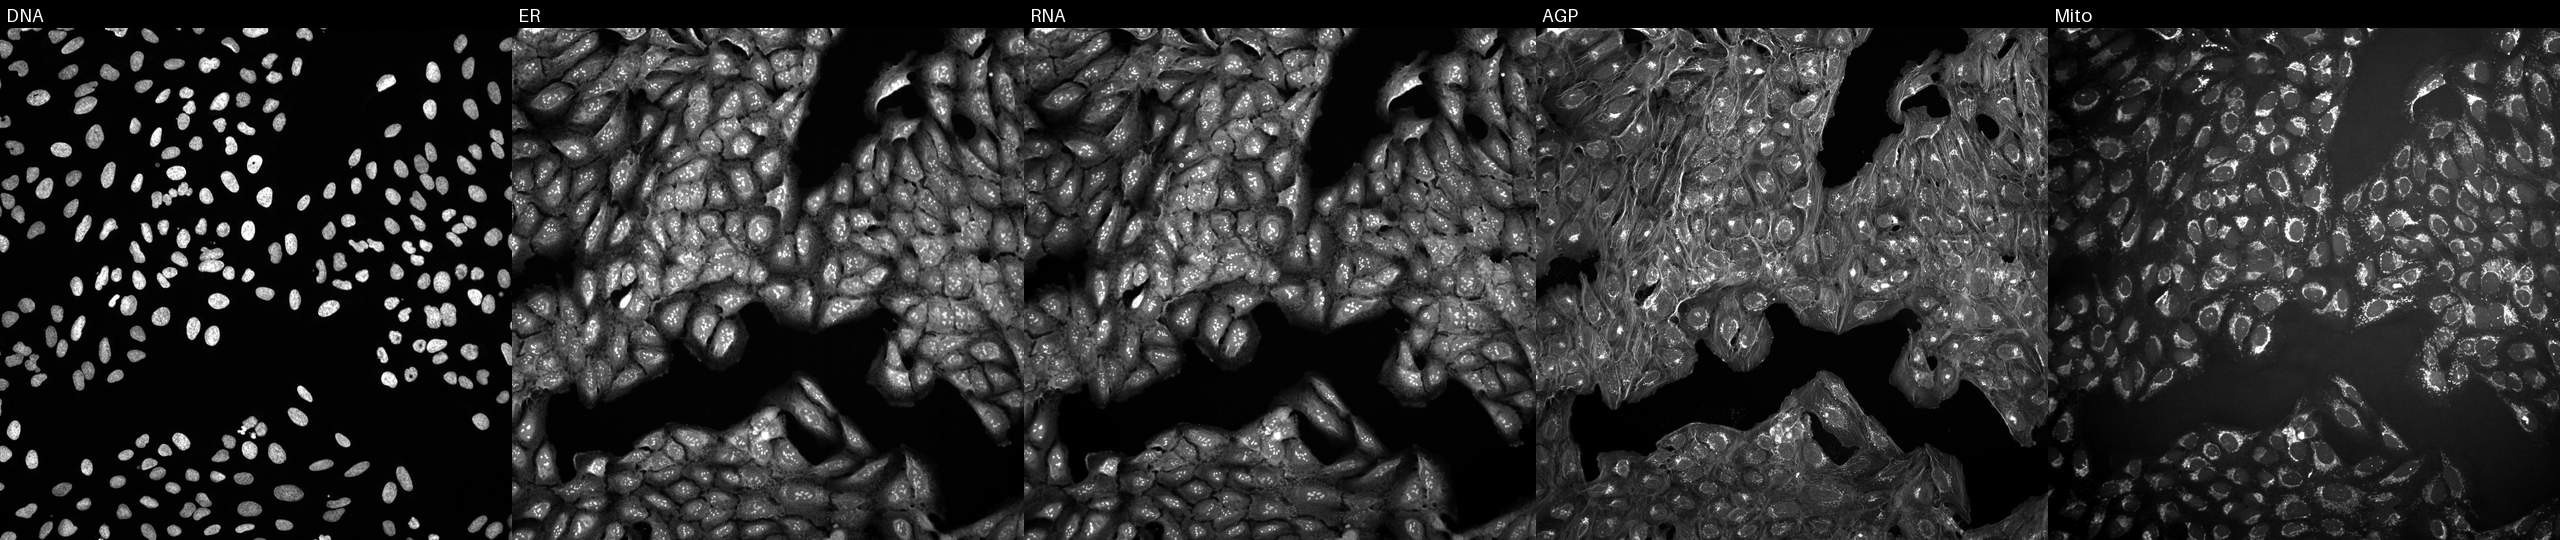
This image strip shows the five Cell Painting channels for a single field of U2OS cells untreated (empty-well control). The five panels, left to right, show DNA, ER, RNA, AGP, and Mito. Source 10, plate Dest210531-152149, well K11.